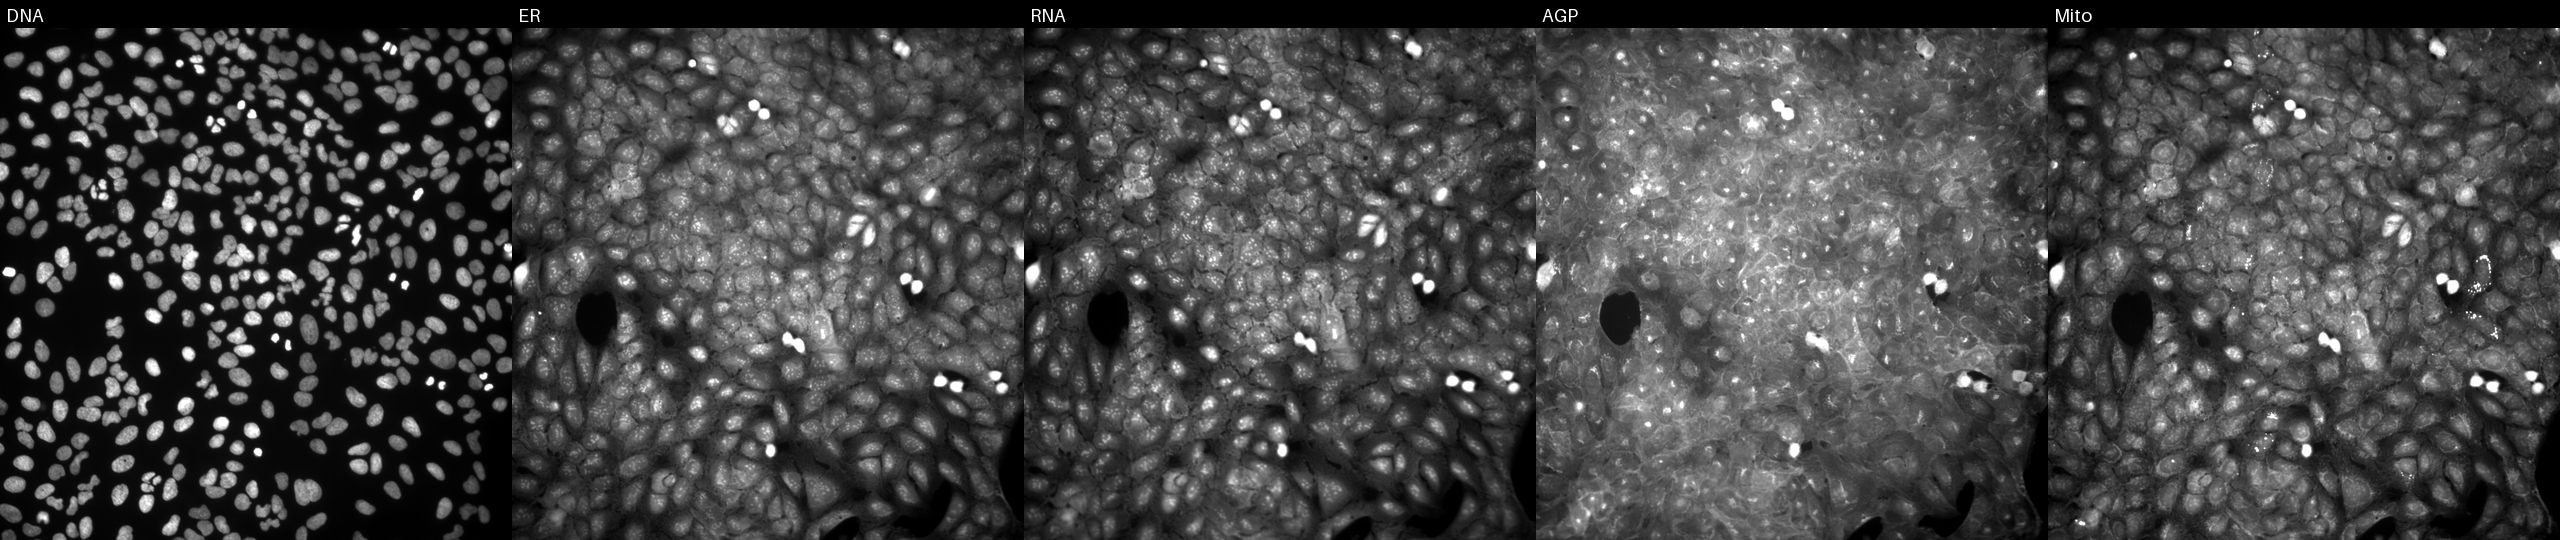
U2OS cells, Cell Painting assay, exposed to a small-molecule compound (InChIKey PYERXGXDODWZDB-UHFFFAOYSA-N) (JUMP id JCP2022_071743). Panels show, left to right, Hoechst 33342, concanavalin A, SYTO 14, phalloidin and WGA, MitoTracker. Each panel is percentile-stretched 16-bit fluorescence. Source 9, plate GR00003382, well W30.